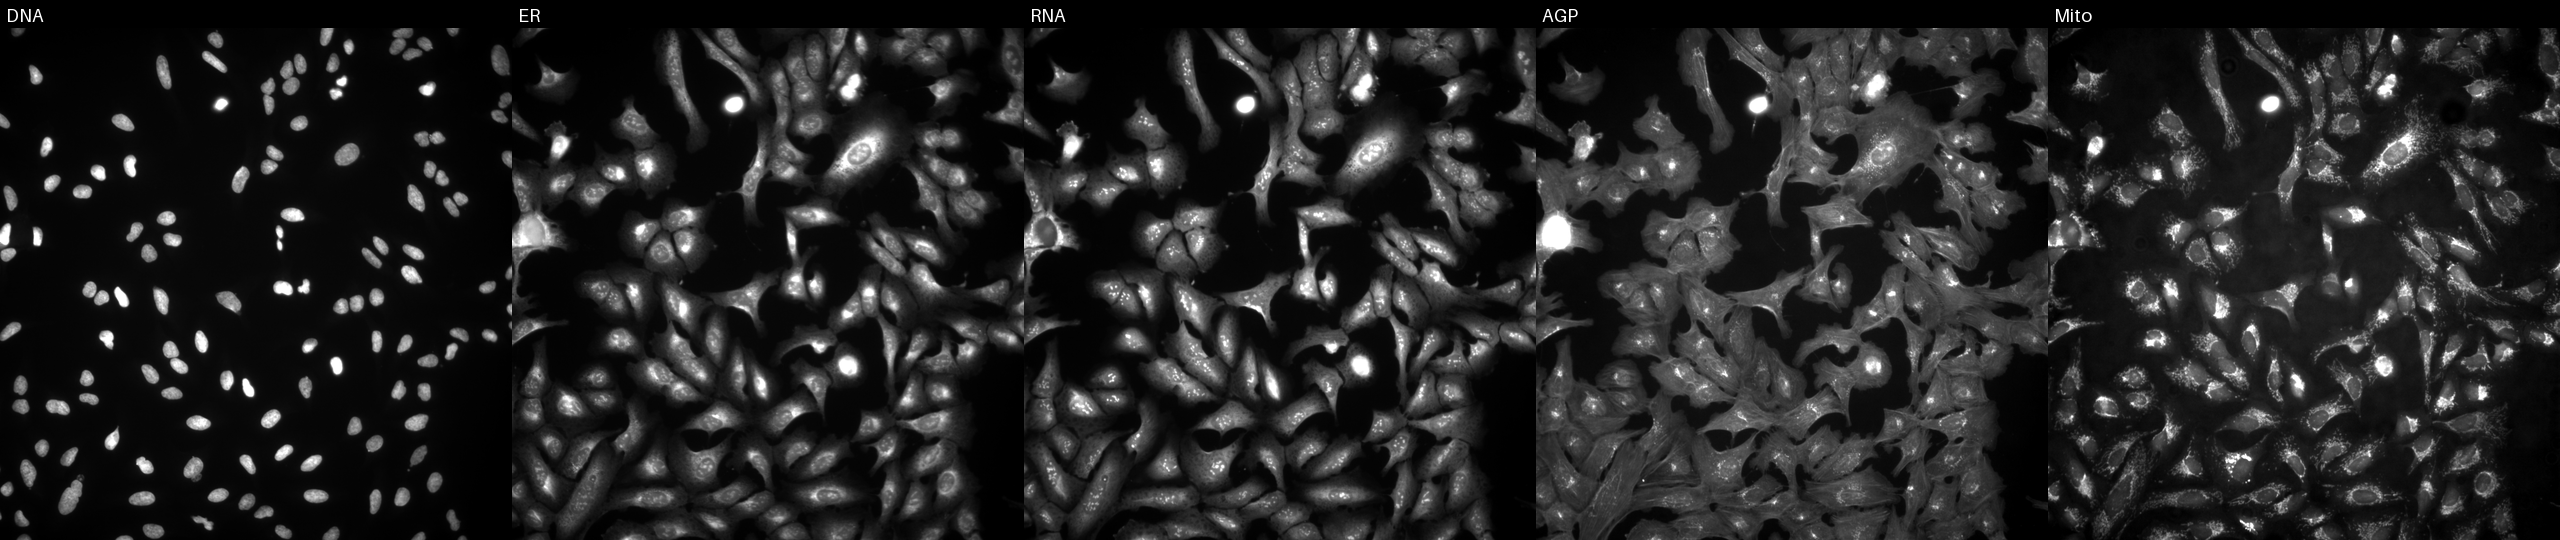
This image strip shows the five Cell Painting channels for a single field of U2OS cells with CALML4 overexpressed (ORF) (JUMP id JCP2022_912093). Channels (left→right): DNA, ER, RNA, AGP, and Mito.